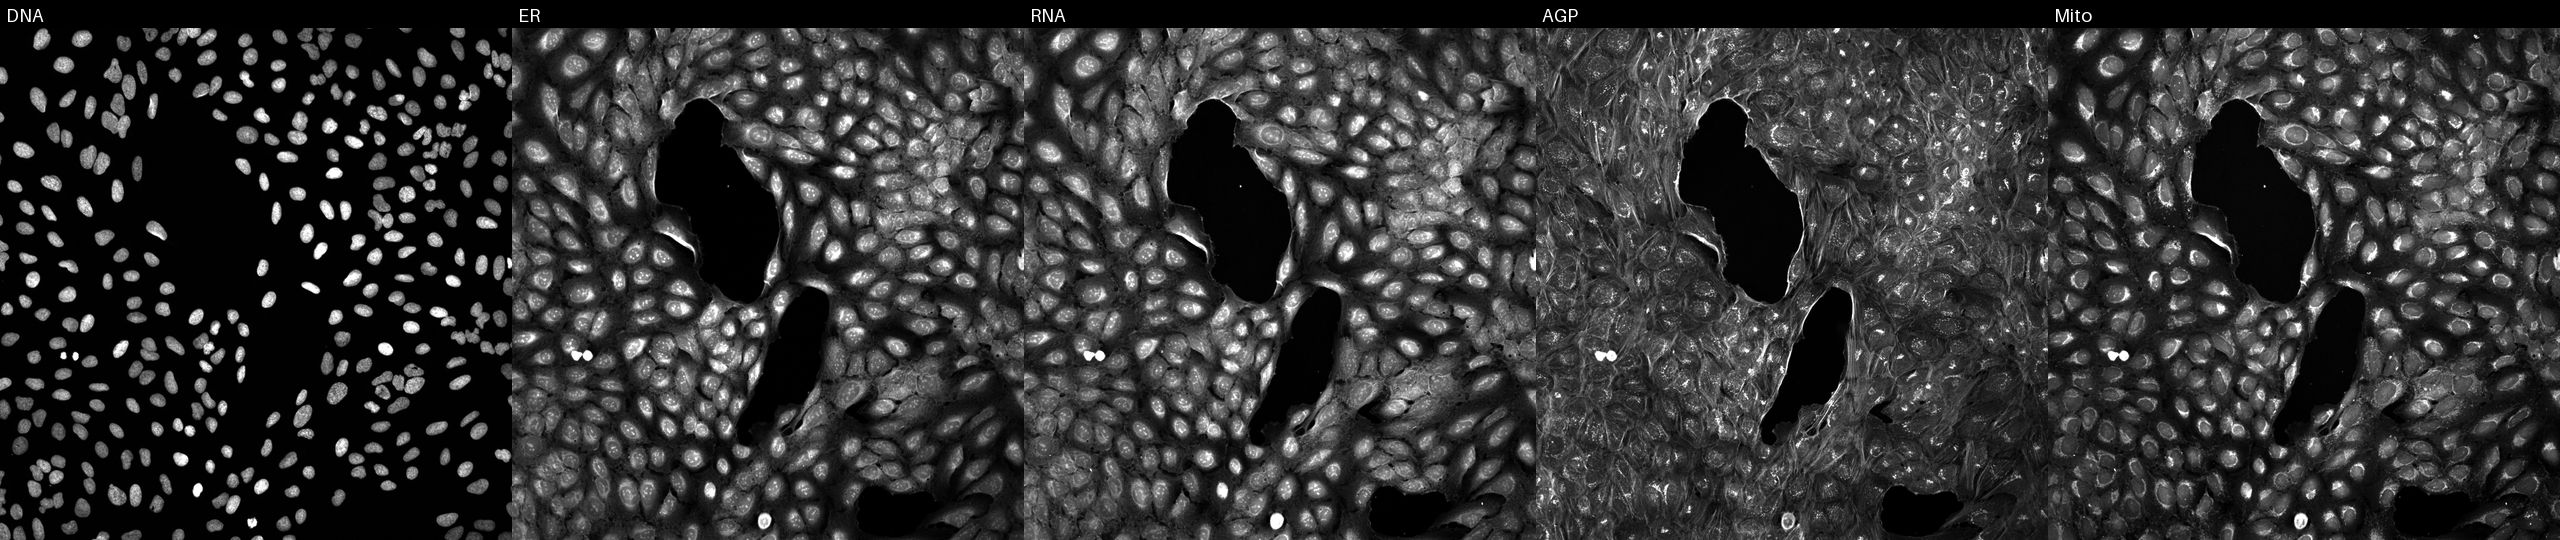
U2OS cells, Cell Painting assay, exposed to a small-molecule compound (InChIKey ZEBDFOKQWFJSOY-UHFFFAOYSA-N) [SMILES: Cc1nc(C2CCCN2C(=O)c2ccnc(N3CCCC3)n2)no1] (JUMP id JCP2022_112725). From left to right: DNA, ER, RNA, AGP, and Mito. Each panel is percentile-stretched 16-bit fluorescence. Source 5, plate APTJUM106, well F21.